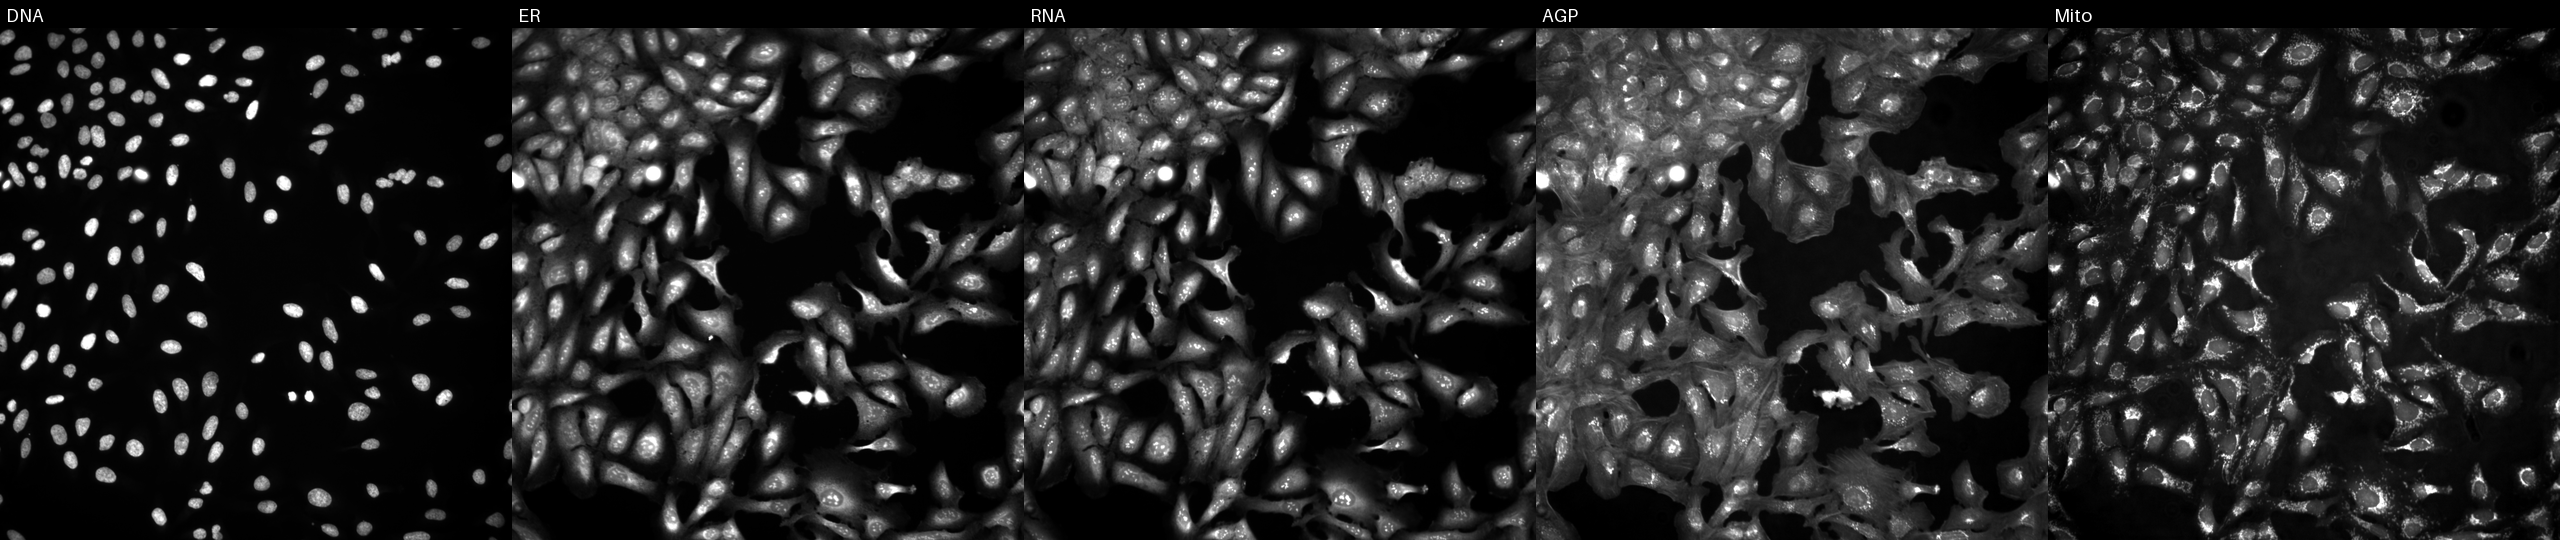
The five panels, left to right, show DNA, ER, RNA, AGP, and Mito. U2OS osteosarcoma cells in an empty control well (no perturbation) (JUMP id JCP2022_999999). Cell Painting assay, JUMP-CP dataset. Source 4, plate BR00124793, well F04.